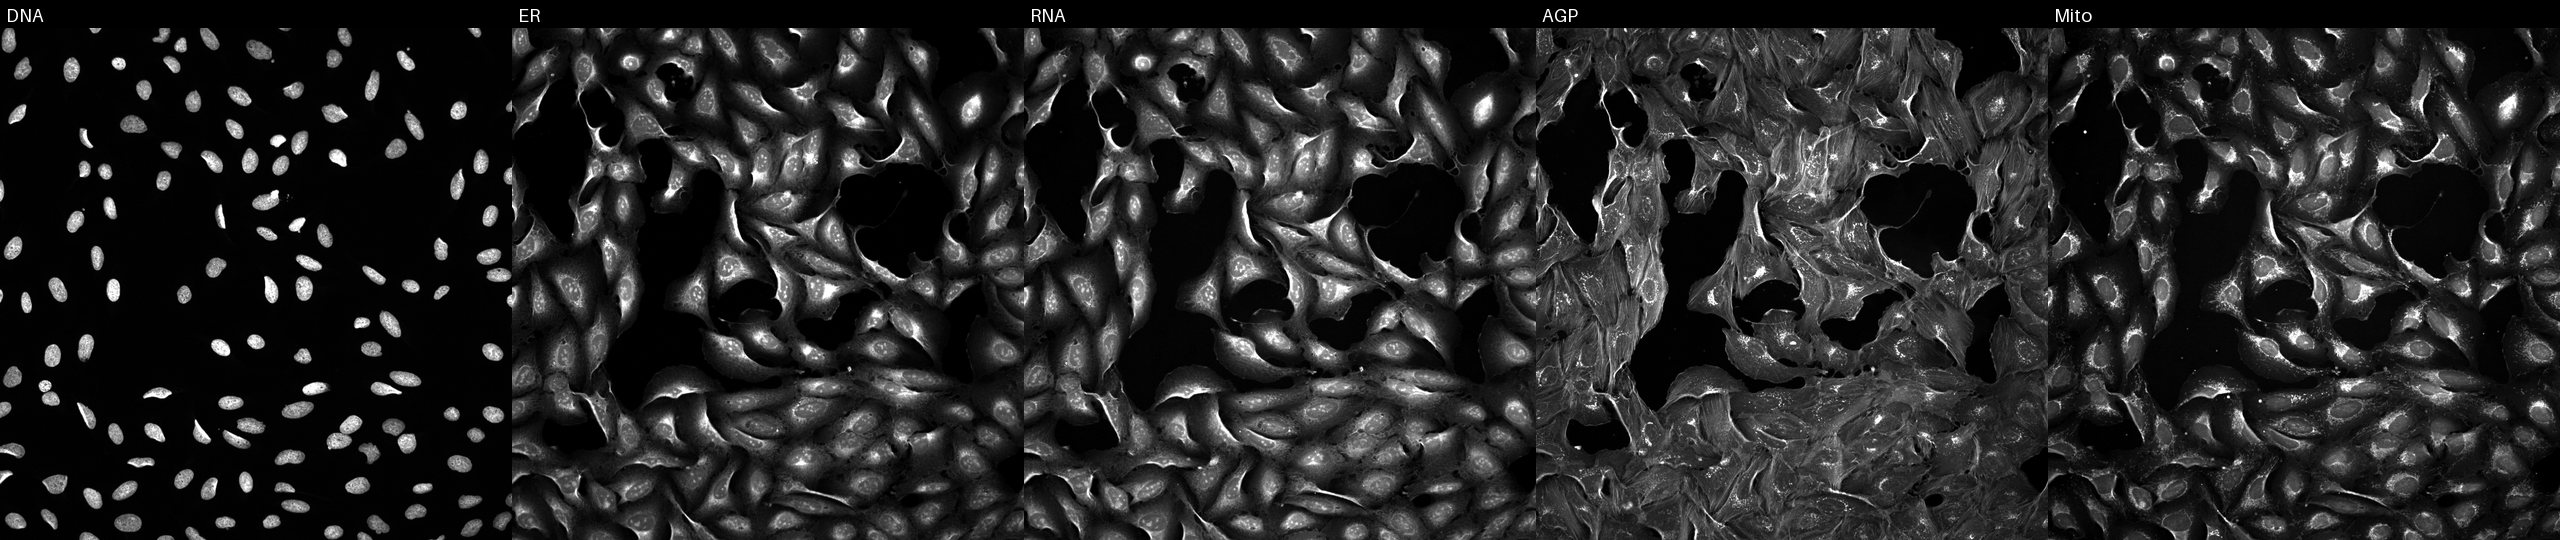
Five-channel Cell Painting image of U2OS cells perturbed with a small-molecule compound (InChIKey IPSSXIMJJXSJQB-UHFFFAOYSA-N). From left to right: DNA, ER, RNA, AGP, and Mito.